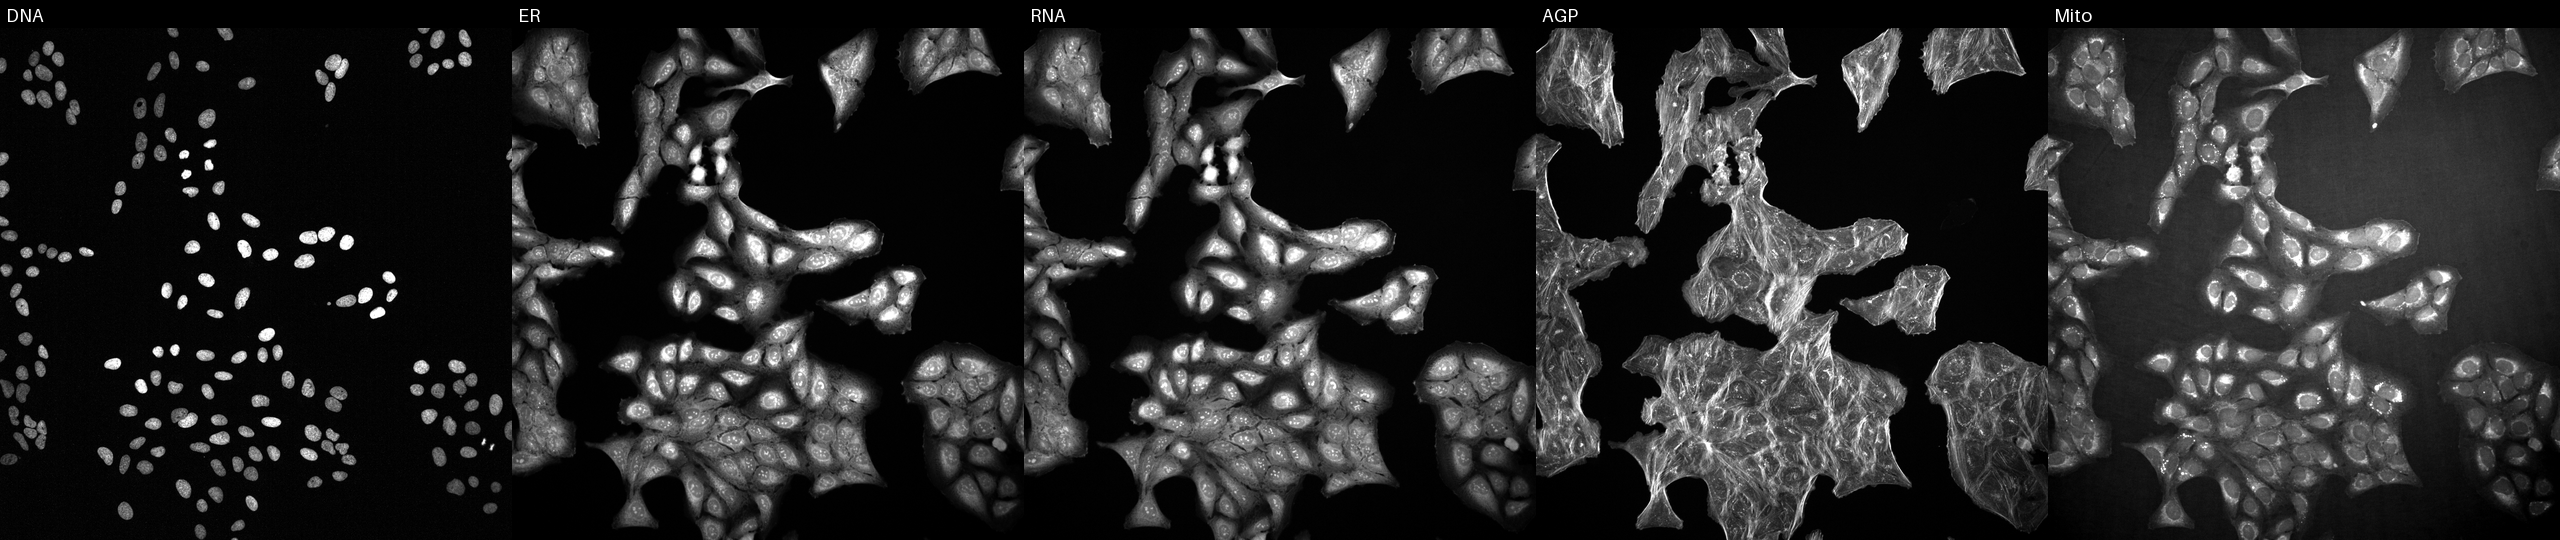
This image strip shows the five Cell Painting channels for a single field of U2OS cells exposed to a small-molecule compound (InChIKey DYQIMMPZYSUWKT-UHFFFAOYSA-N). From left to right: DNA (nuclei); ER (endoplasmic reticulum); RNA (nucleoli and cytoplasmic RNA); AGP (actin cytoskeleton, Golgi, and plasma membrane); Mito (mitochondria). Source 2, plate 1053601756, well I20.